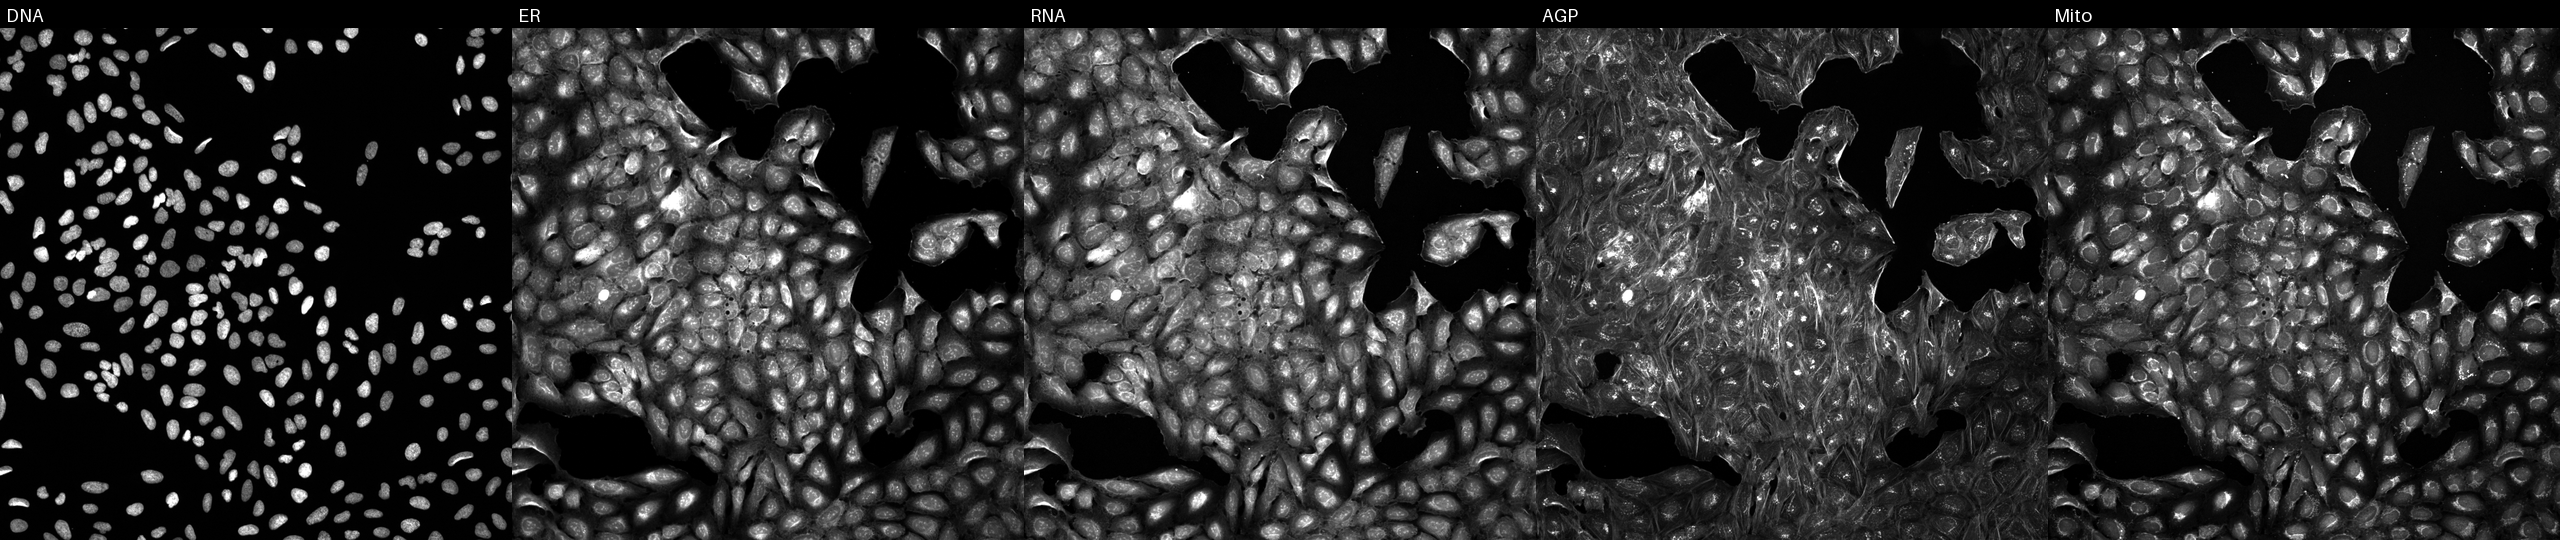
This image strip shows the five Cell Painting channels for a single field of U2OS cells perturbed with a small-molecule compound [SMILES: c1cnc(-c2nc(CN3CCC(c4cn[nH]c4)CC3)cs2)nc1] (JUMP id JCP2022_076649). From left to right: DNA, ER, RNA, AGP, and Mito.